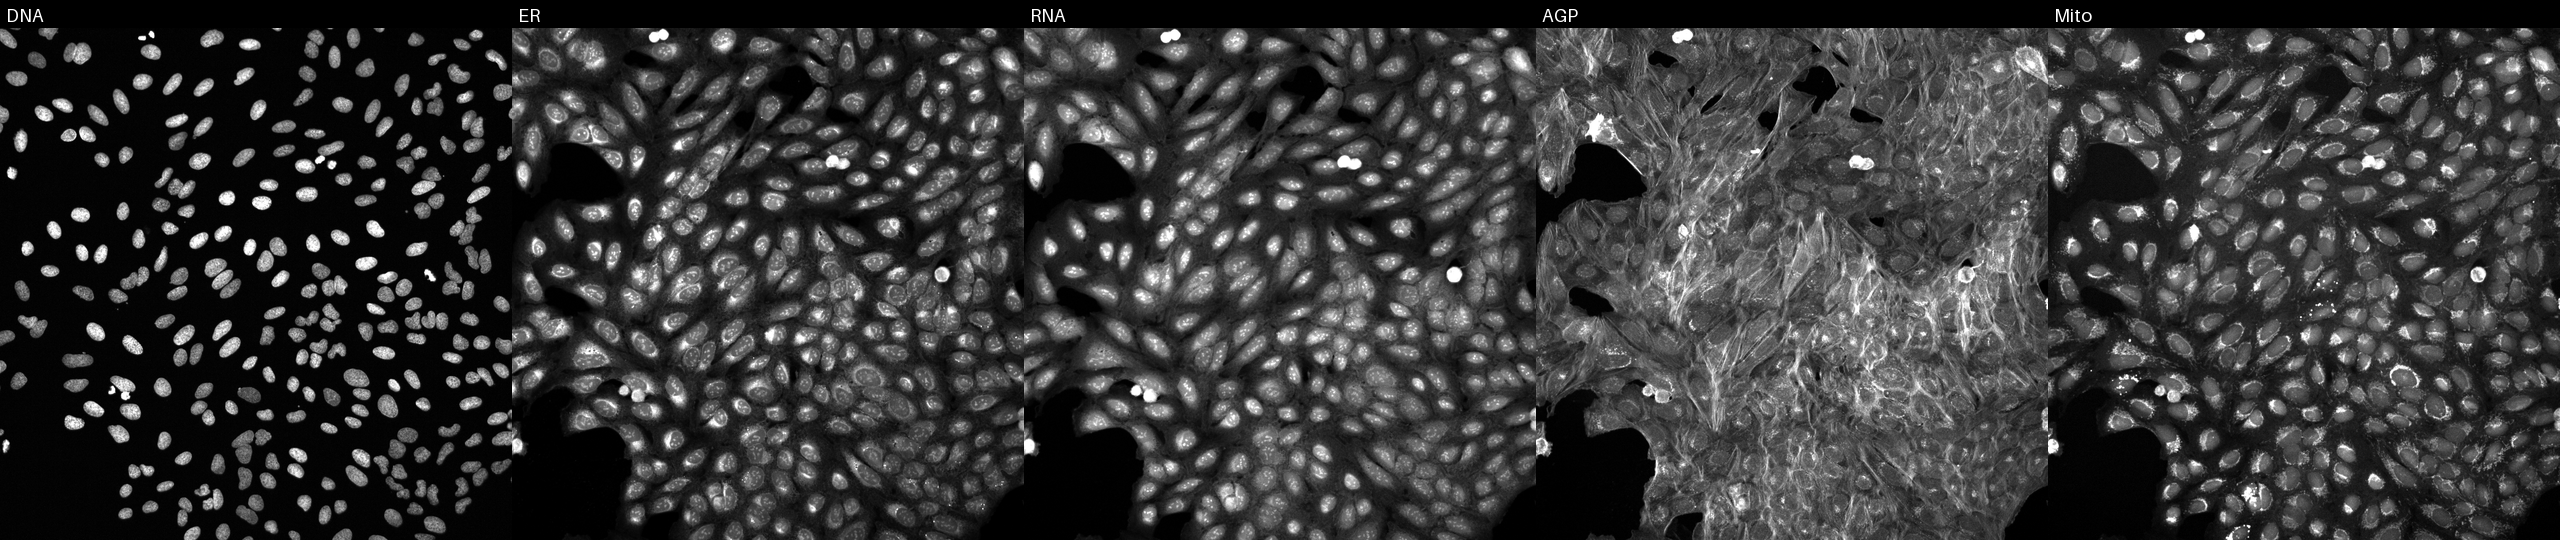
Five-channel Cell Painting image of U2OS cells exposed to DMSO alone as a negative control. The five panels, left to right, show DNA, ER, RNA, AGP, and Mito. Source 6, plate 110000294901, well O12.